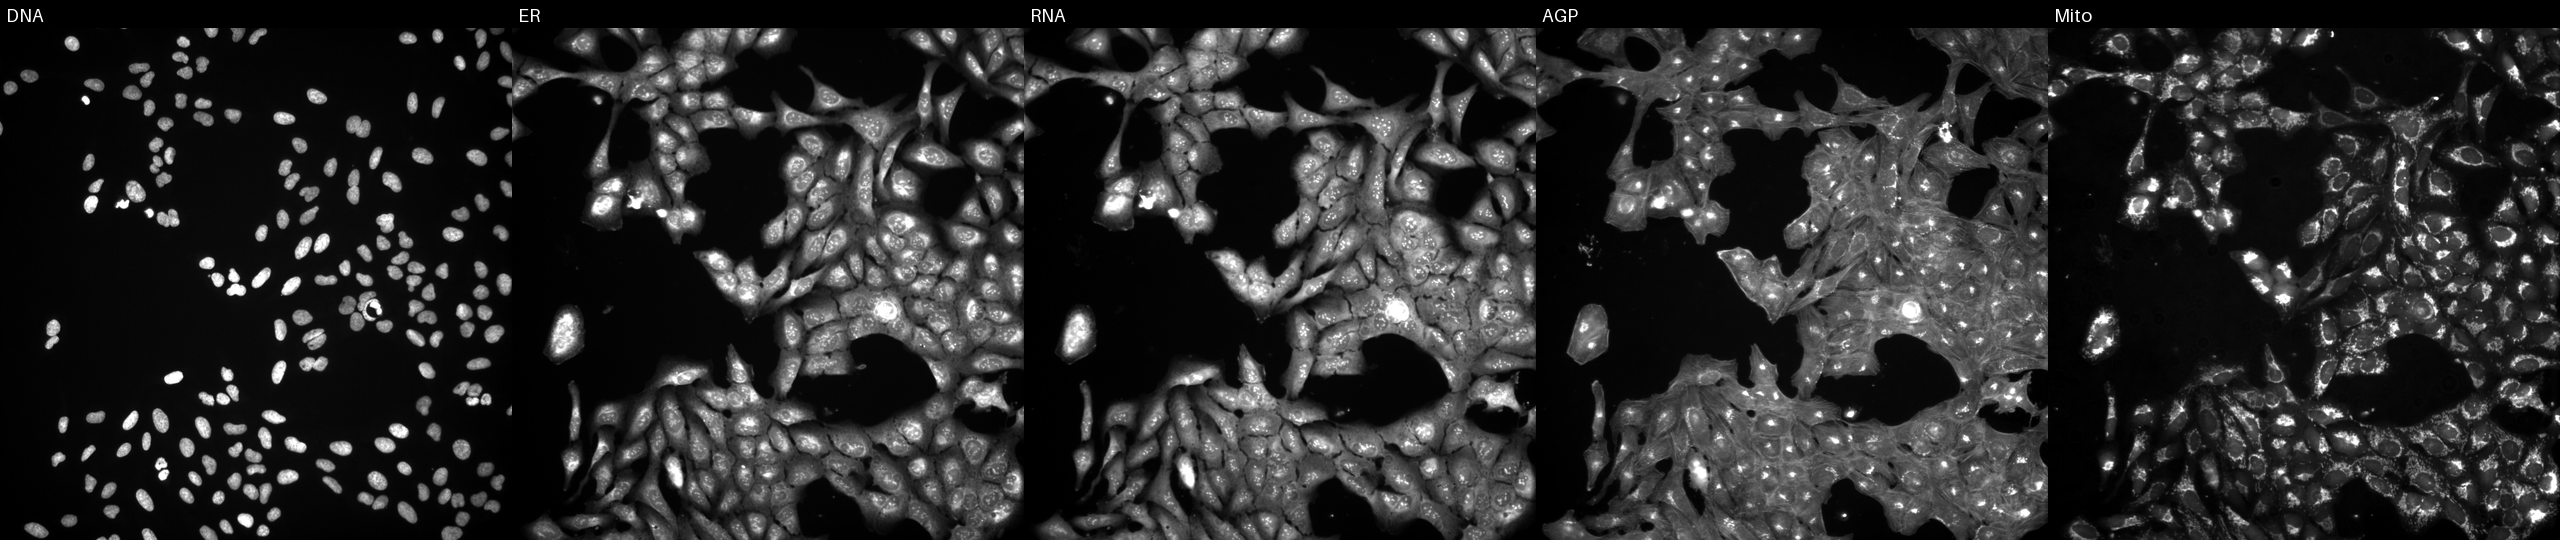
Five-channel Cell Painting image of U2OS cells exposed to DMSO alone as a negative control. The five panels, left to right, show DNA, ER, RNA, AGP, and Mito.